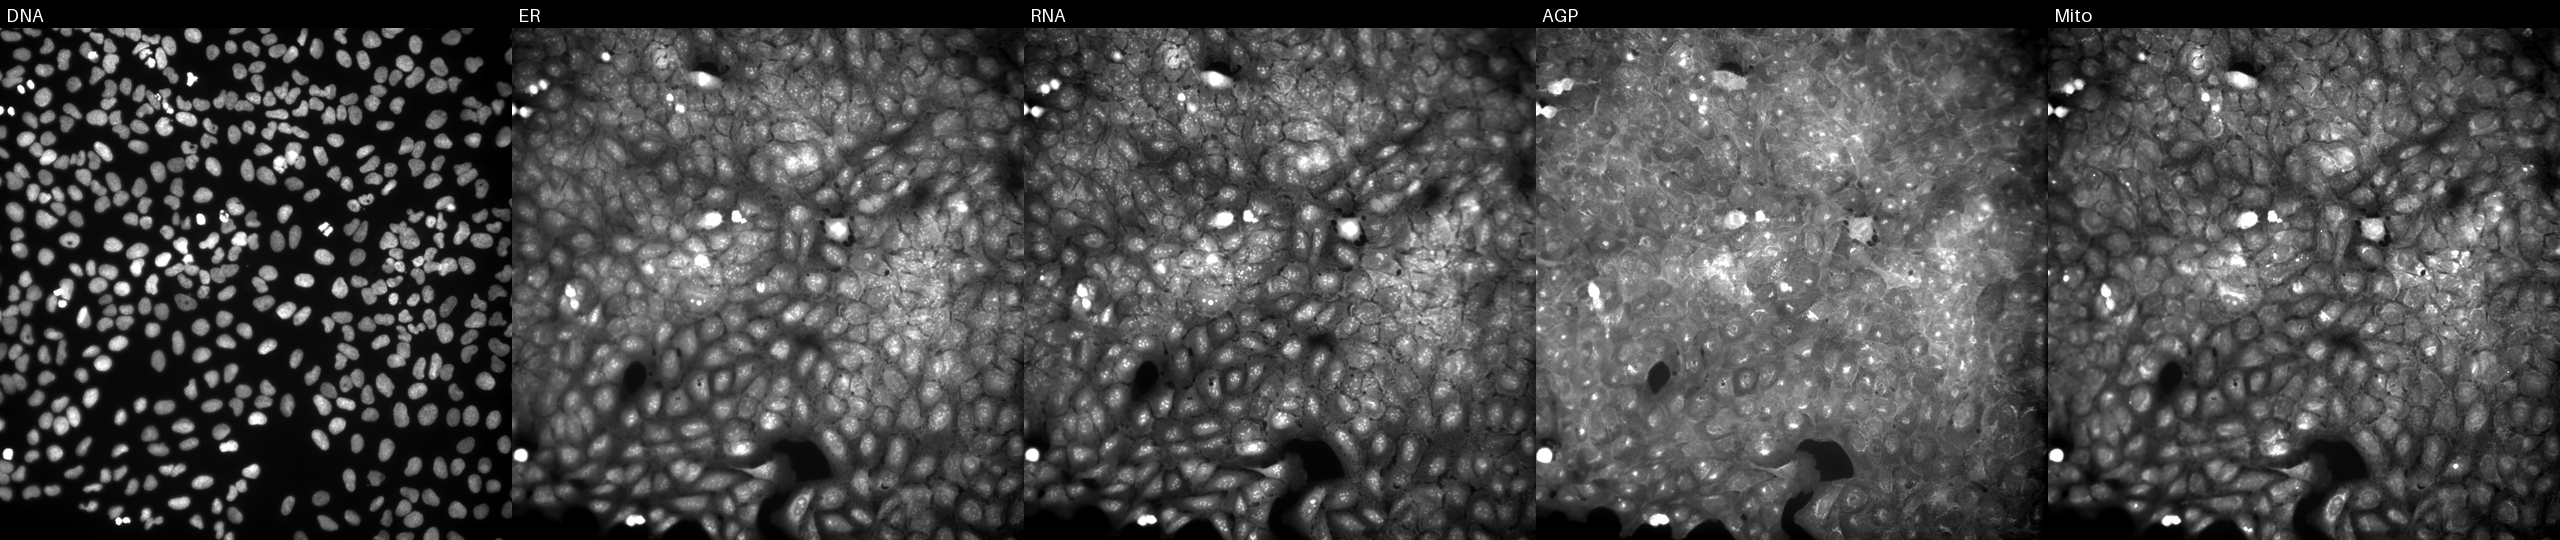
Panels show, left to right, DNA, ER, RNA, AGP, and Mito. U2OS osteosarcoma cells exposed to the positive-control compound aloxistatin. Cell Painting assay, JUMP-CP dataset.